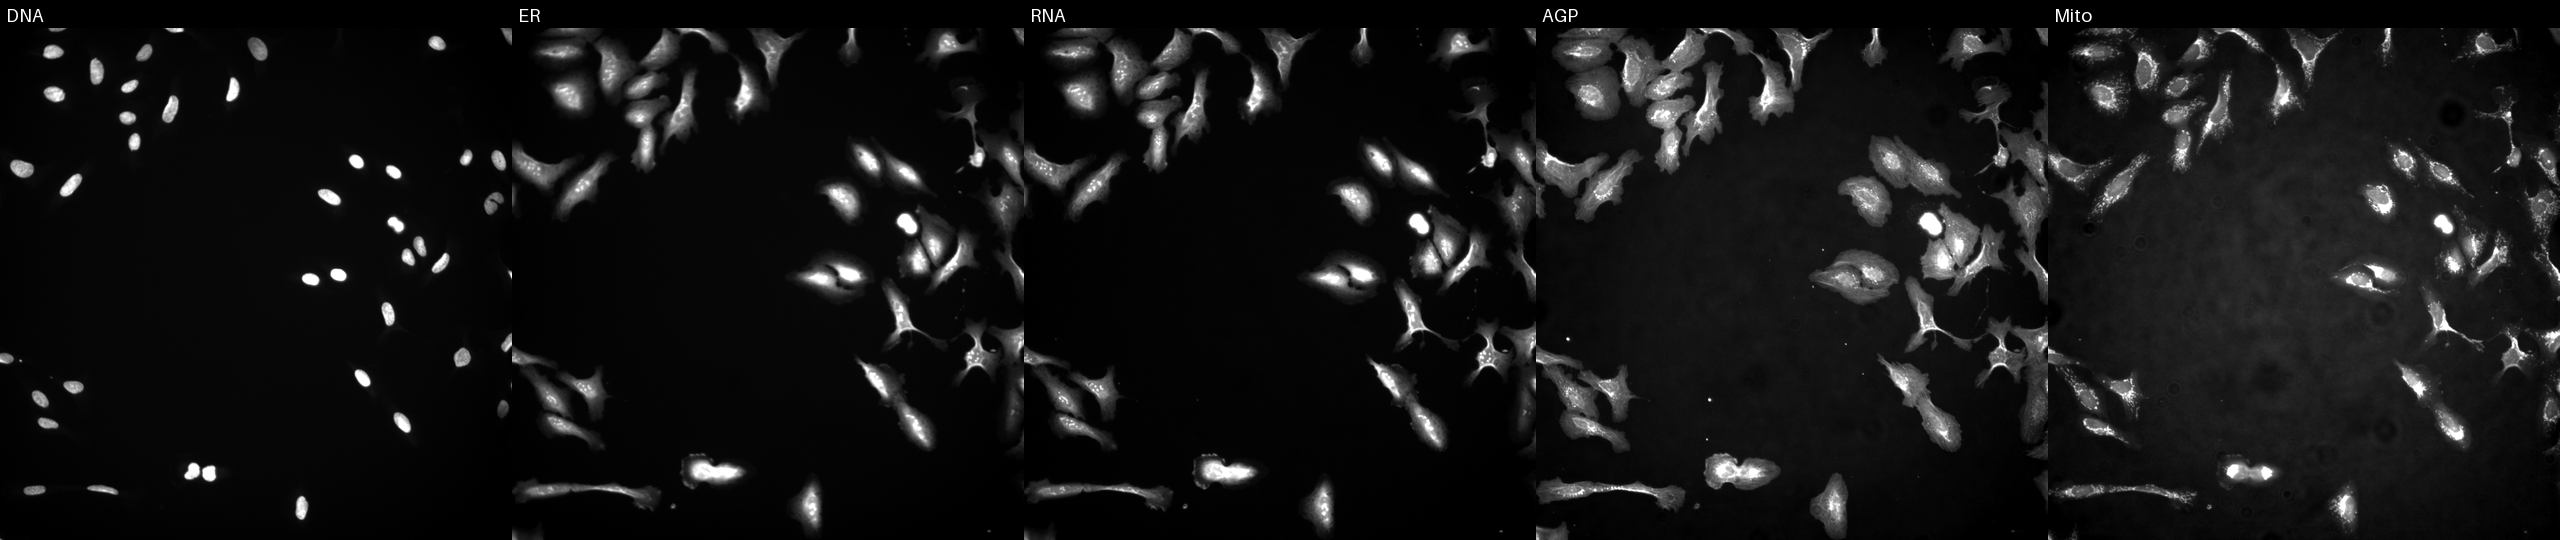
High-content fluorescence microscopy (Cell Painting). Cell line: U2OS. Perturbation: with PASD1 overexpressed (ORF). Channels (left→right): DNA (nuclei); ER (endoplasmic reticulum); RNA (nucleoli and cytoplasmic RNA); AGP (actin cytoskeleton, Golgi, and plasma membrane); Mito (mitochondria). Source 4, plate BR00117035, well G02.